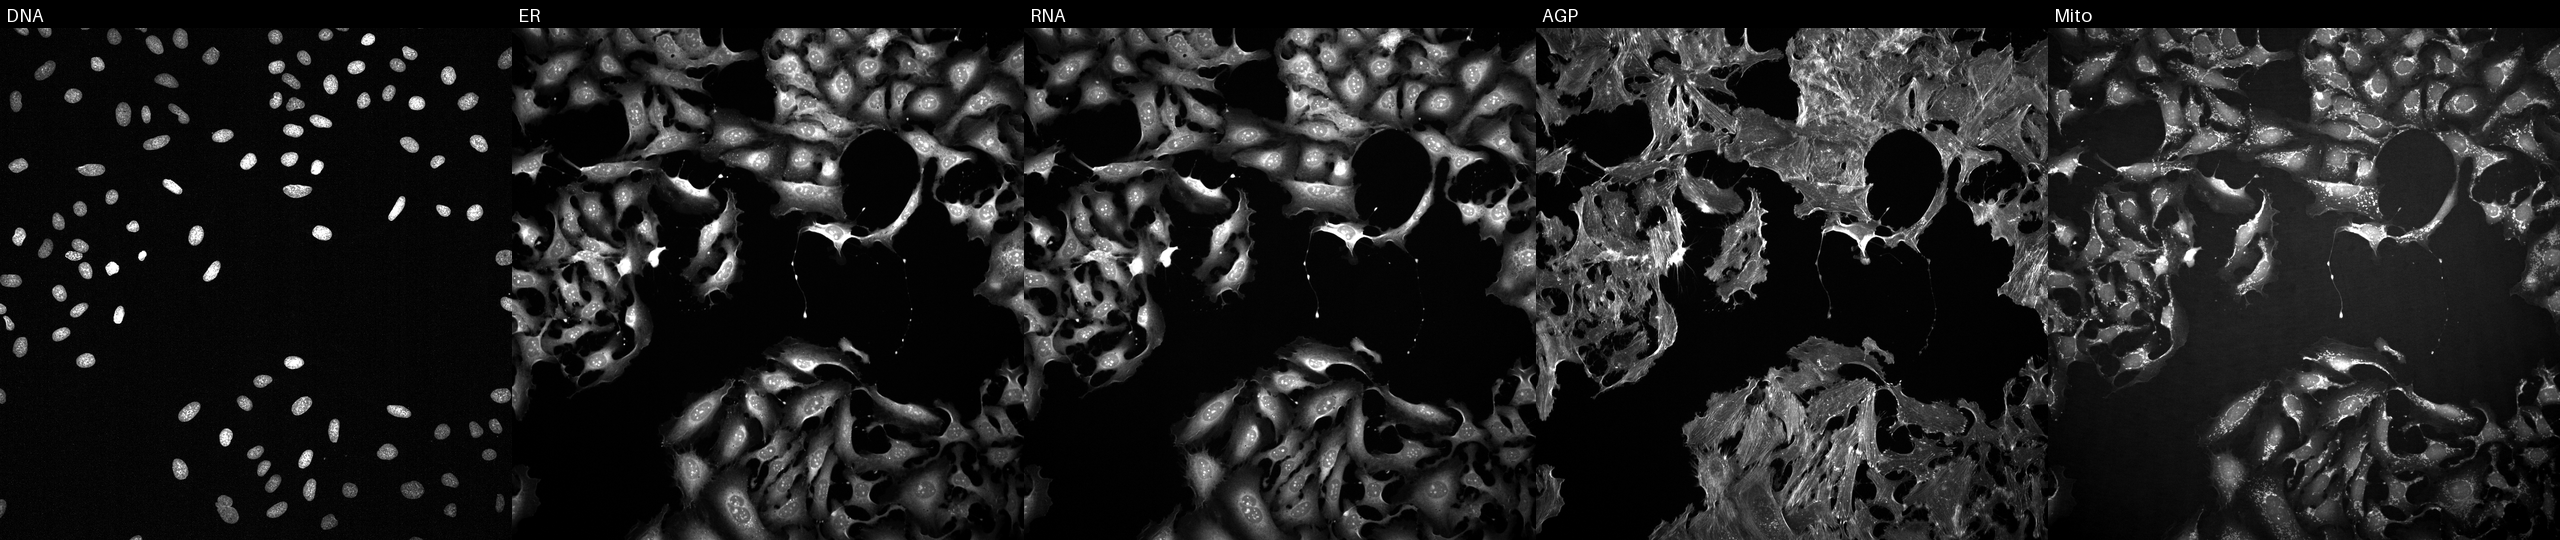
This image strip shows the five Cell Painting channels for a single field of U2OS cells exposed to the positive-control compound FK-866 (JUMP id JCP2022_046054). Channels (left→right): DNA (nuclei); ER (endoplasmic reticulum); RNA (nucleoli and cytoplasmic RNA); AGP (actin cytoskeleton, Golgi, and plasma membrane); Mito (mitochondria). Source 2, plate 1053601763, well P24.